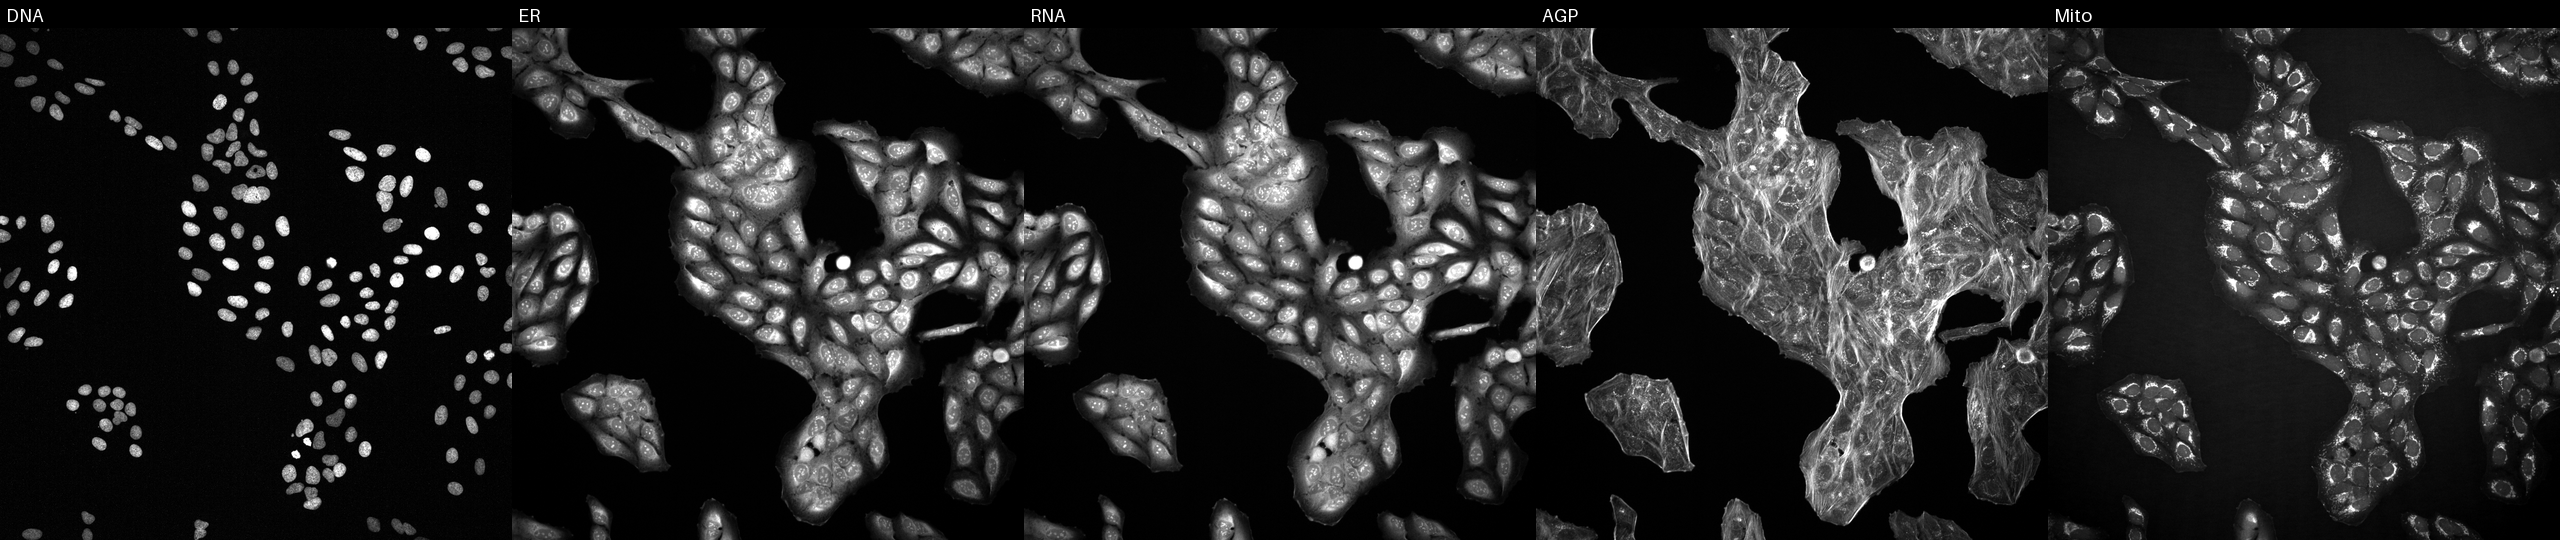
High-content fluorescence microscopy (Cell Painting). Cell line: U2OS. Perturbation: exposed to a small-molecule compound (JUMP id JCP2022_044847). The five panels, left to right, show DNA, ER, RNA, AGP, and Mito. Source 2, plate 1053601756, well E19.